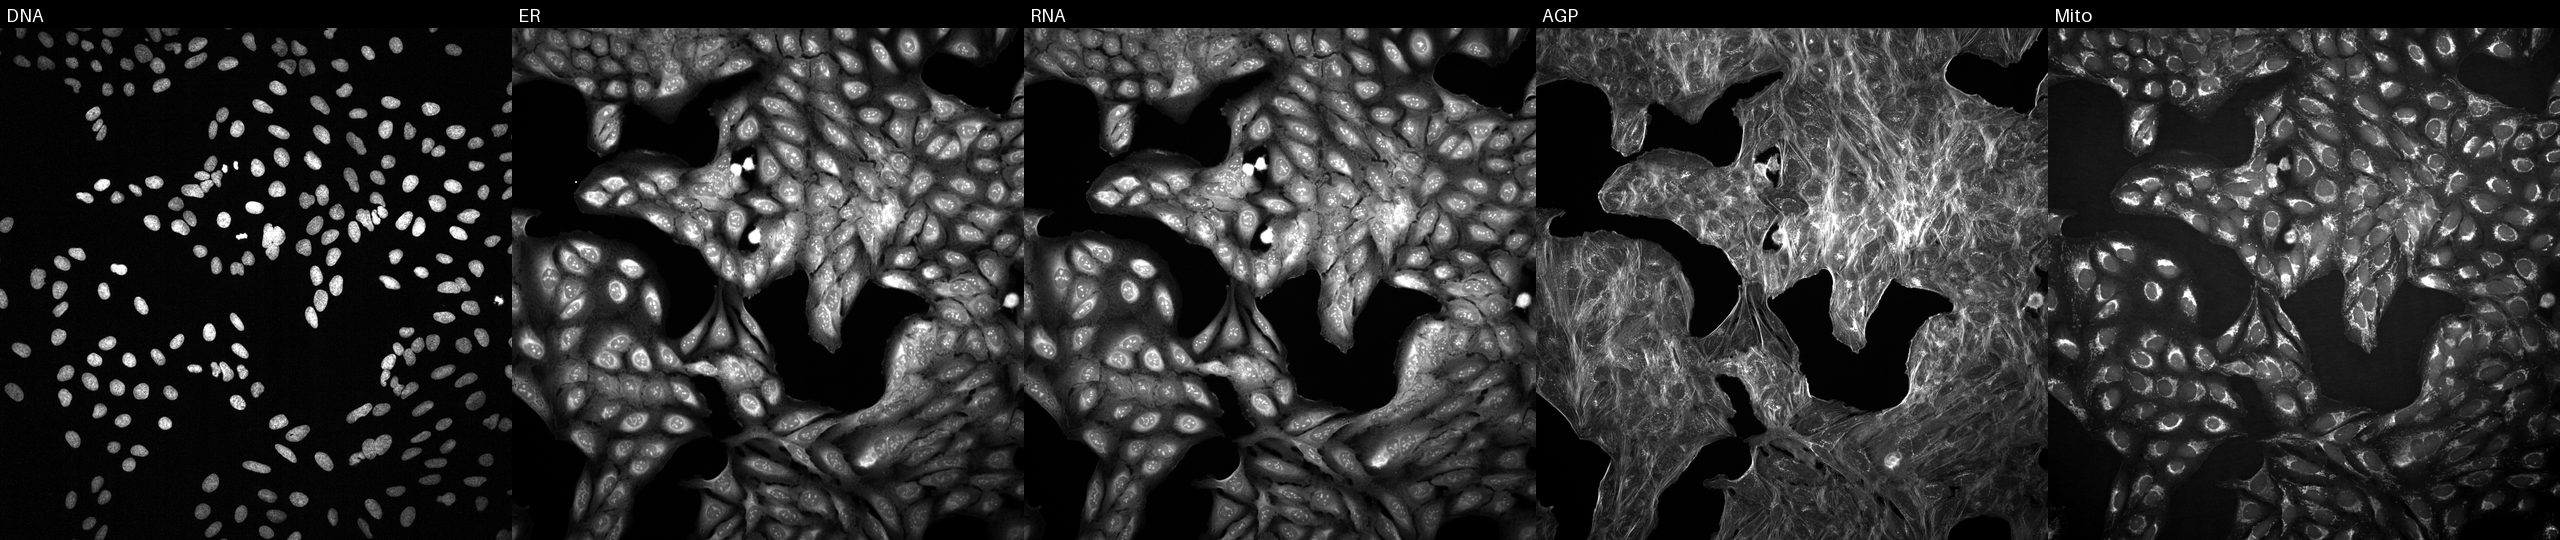
JUMP Cell Painting — COMPOUND plate. U2OS cells with an unidentified perturbation (not annotated in JUMP metadata). Panels show, left to right, Hoechst 33342, concanavalin A, SYTO 14, phalloidin and WGA, MitoTracker.